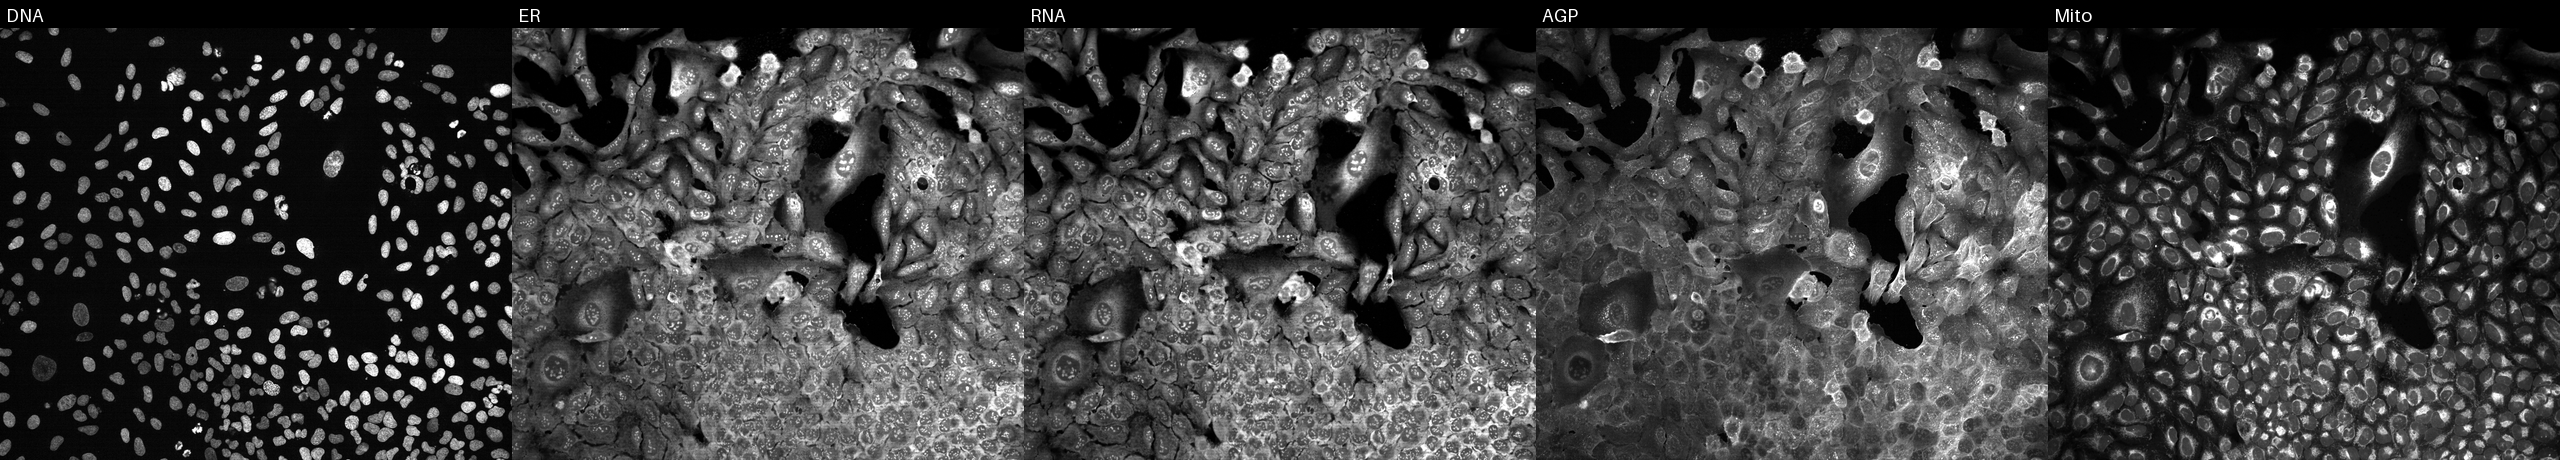
JUMP Cell Painting — CRISPR plate. U2OS cells with PRSS23 knocked out by CRISPR (JUMP id JCP2022_805581). From left to right: DNA (nuclei); ER (endoplasmic reticulum); RNA (nucleoli and cytoplasmic RNA); AGP (actin cytoskeleton, Golgi, and plasma membrane); Mito (mitochondria). Source 13, plate CP-CC9-R6-19, well I05.